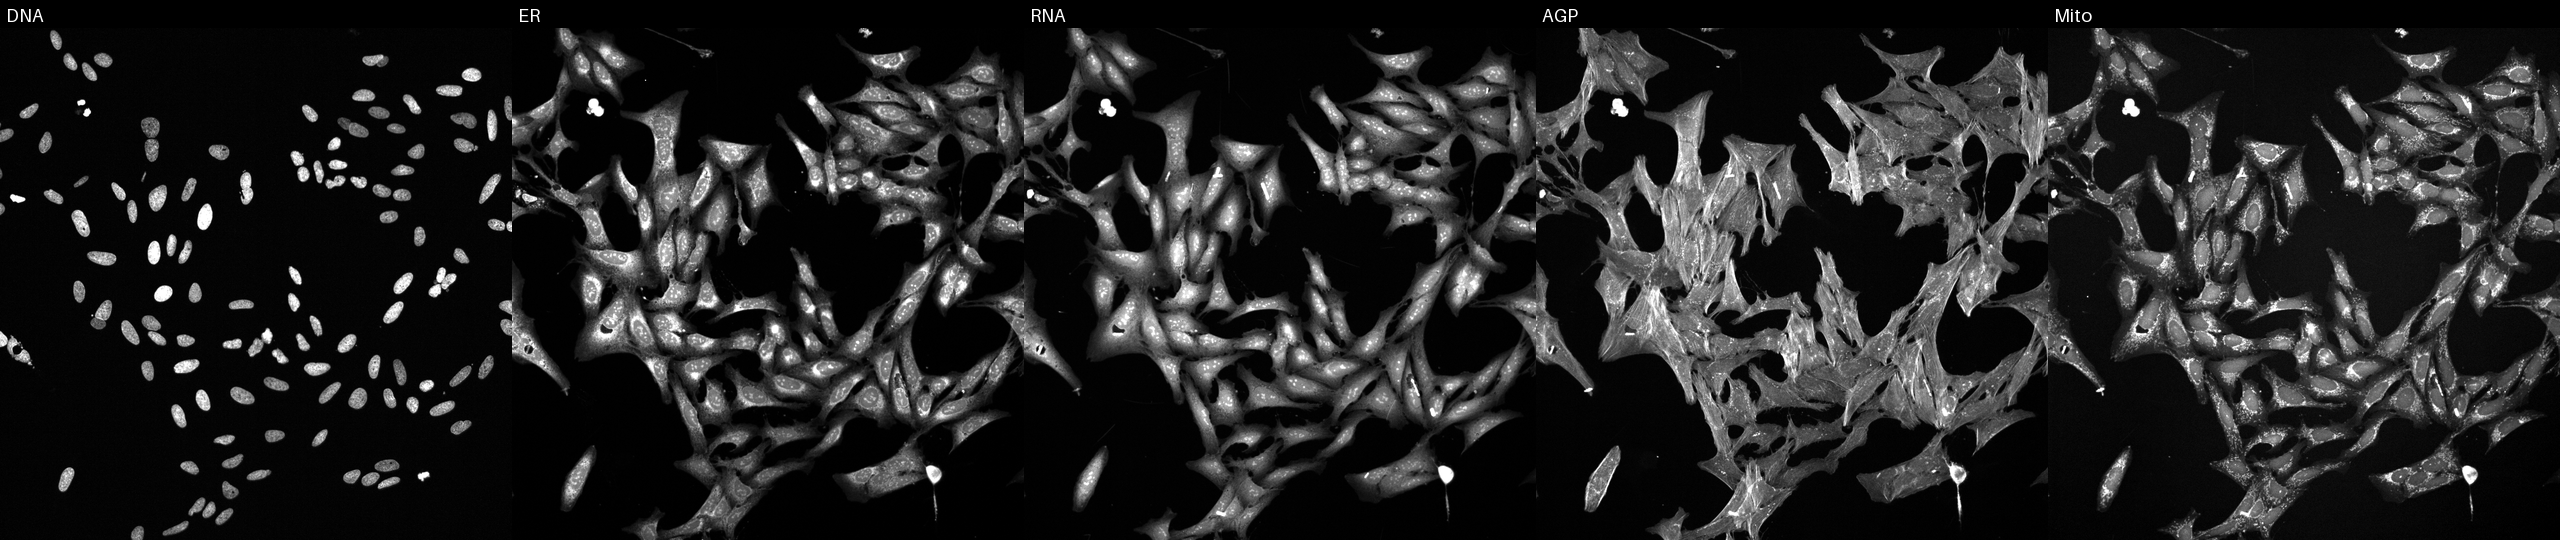
U2OS cells, Cell Painting assay, treated with a small-molecule compound (JUMP id JCP2022_043287). The five panels, left to right, show Hoechst 33342, concanavalin A, SYTO 14, phalloidin and WGA, MitoTracker. Each panel is percentile-stretched 16-bit fluorescence. Source 6, plate 110000294901, well M23.